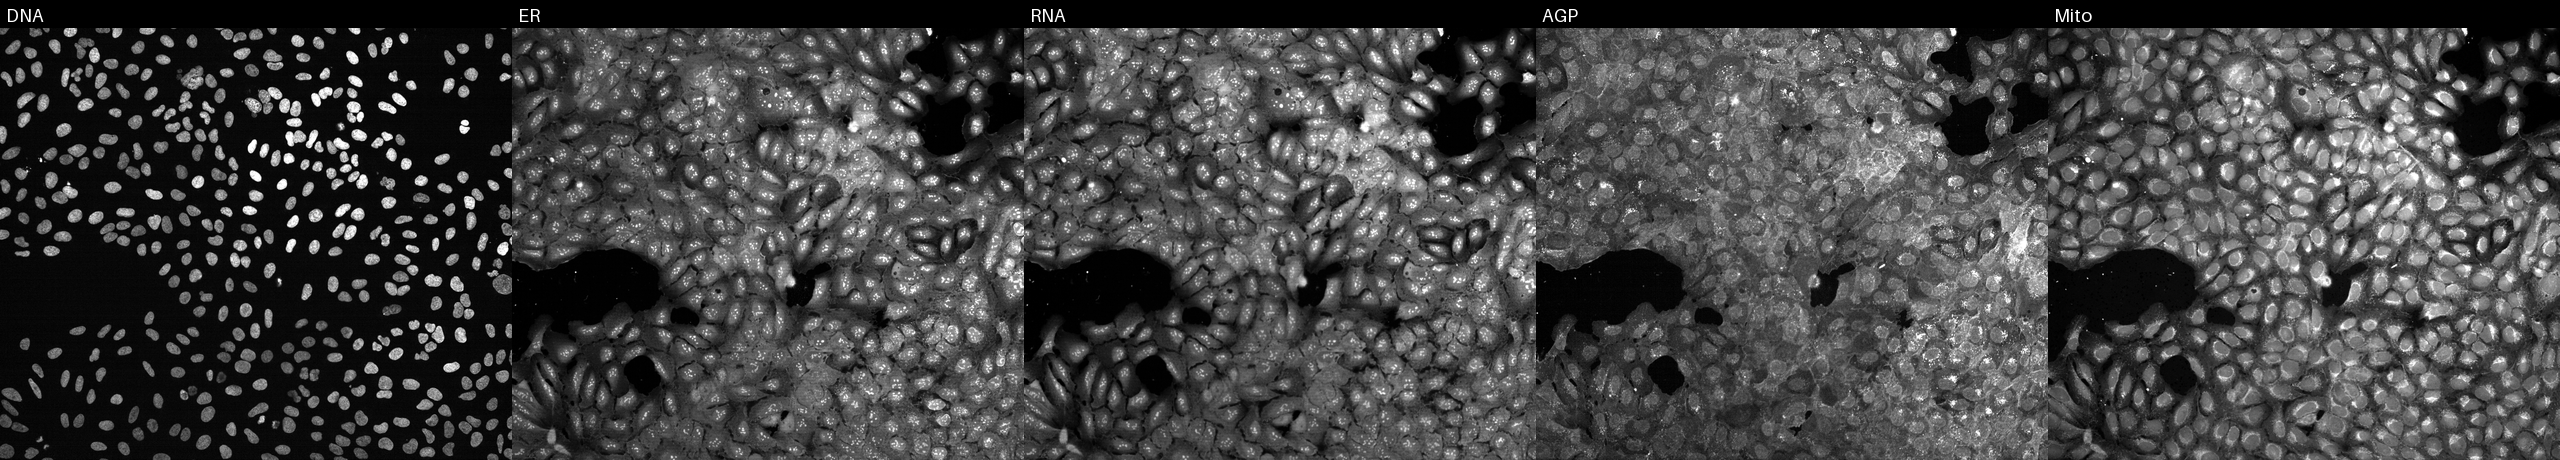
JUMP Cell Painting — CRISPR plate. U2OS cells with a non-targeting CRISPR guide (negative control) (JUMP id JCP2022_800002). Panels show, left to right, Hoechst 33342, concanavalin A, SYTO 14, phalloidin and WGA, MitoTracker. Source 13, plate CP-CC9-R1-02, well G02.